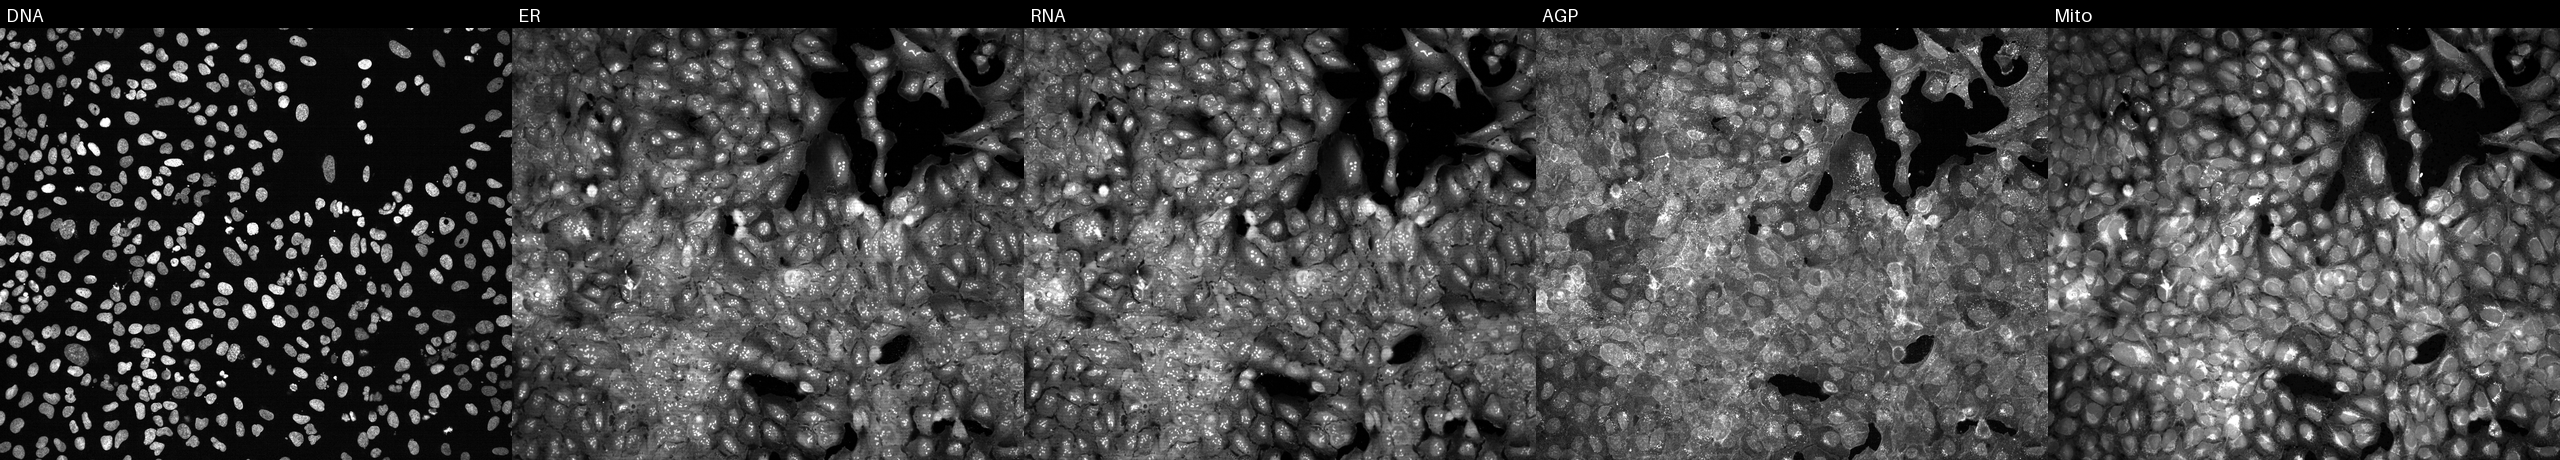
From left to right: DNA, ER, RNA, AGP, and Mito. U2OS osteosarcoma cells following CRISPR knockout of CNTFR. Cell Painting assay, JUMP-CP dataset. Source 13, plate CP-CC9-R1-01, well B17.